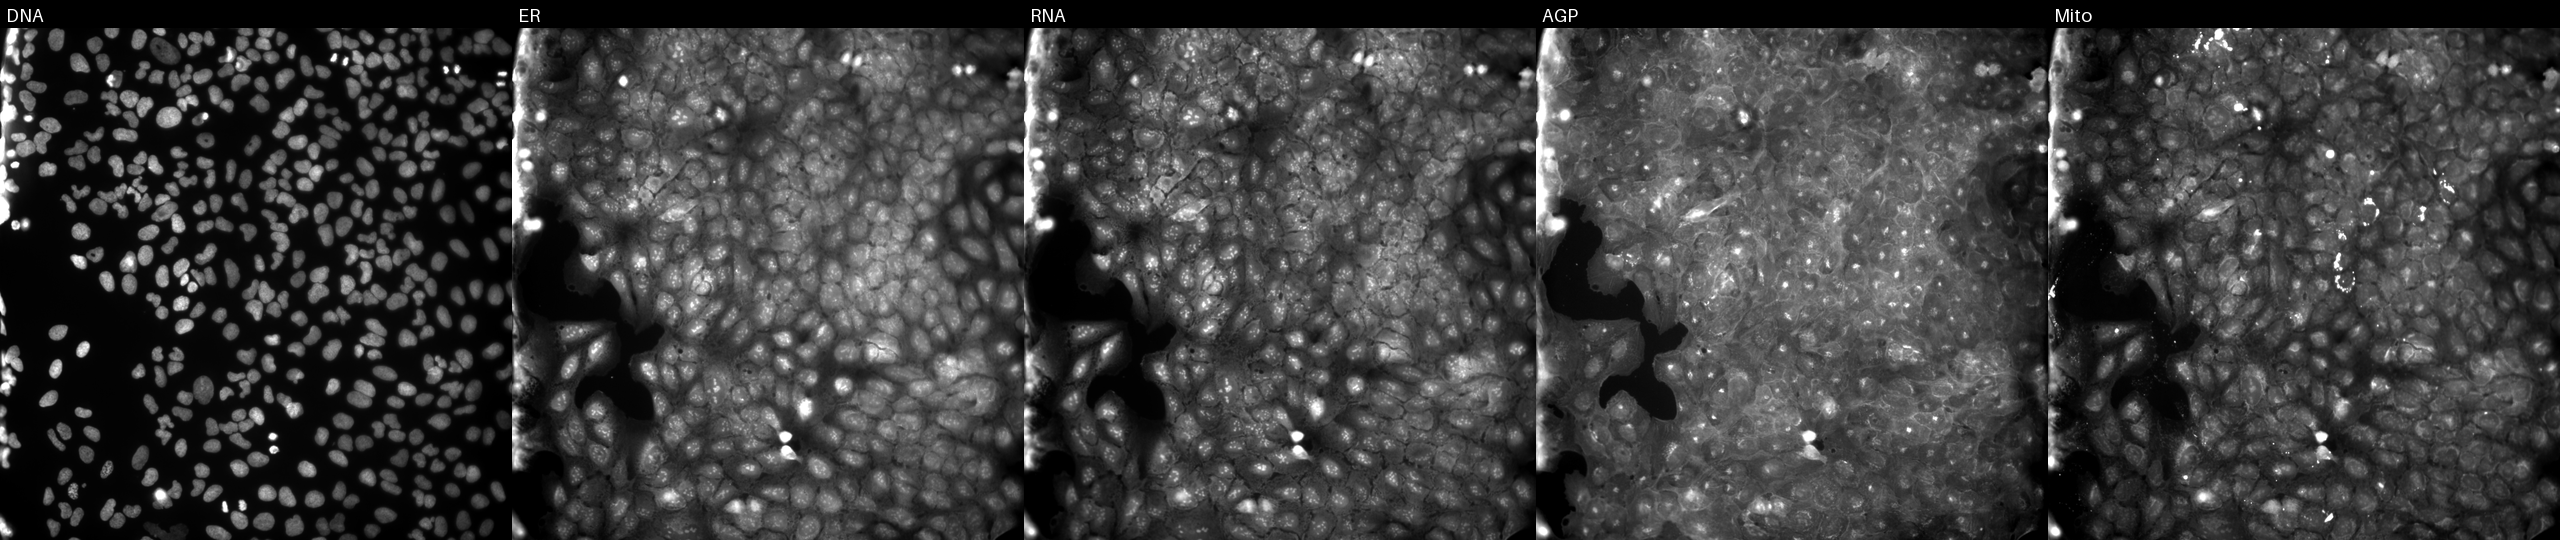
This image strip shows the five Cell Painting channels for a single field of U2OS cells treated with a small-molecule compound (JUMP id JCP2022_052267). The five panels, left to right, show DNA, ER, RNA, AGP, and Mito.